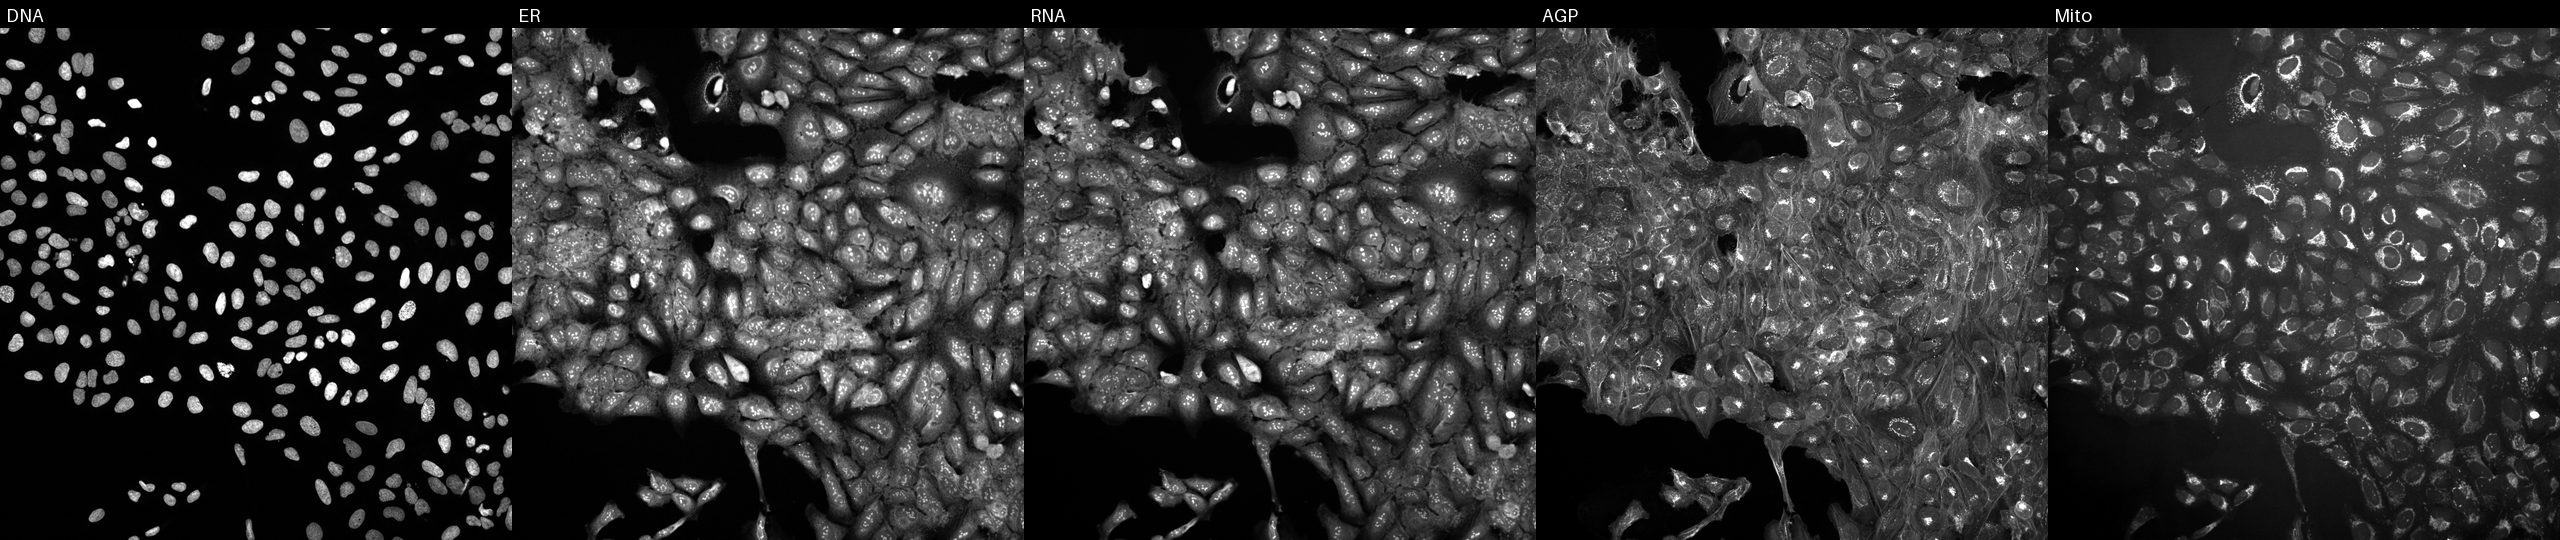
High-content fluorescence microscopy (Cell Painting). Cell line: U2OS. Perturbation: treated with a small-molecule compound (InChIKey NQTAJBNPWFDYKS-UHFFFAOYSA-N) [SMILES: COc1cc(=O)n(-c2ccccc2)cc1C(=O)N1CCC(Oc2cc(C)oc(=O)c2)C1]. Panels show, left to right, DNA, ER, RNA, AGP, and Mito. Source 10, plate Dest210531-152149, well E07.